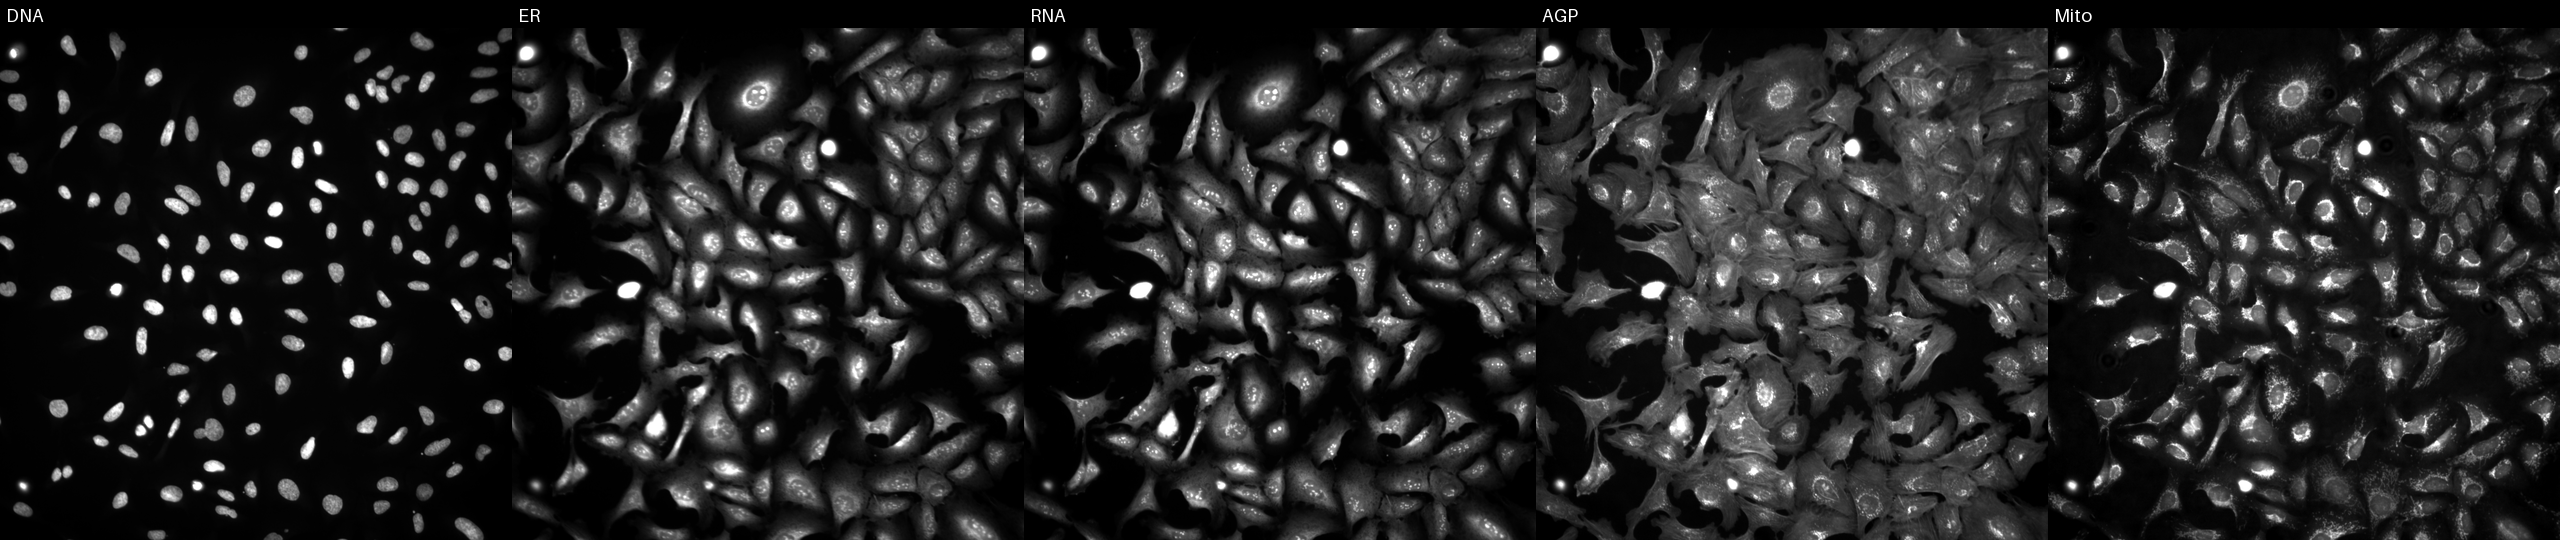
JUMP Cell Painting — ORF plate. U2OS cells with RPS6KL1 overexpressed (ORF). From left to right: Hoechst 33342, concanavalin A, SYTO 14, phalloidin and WGA, MitoTracker.